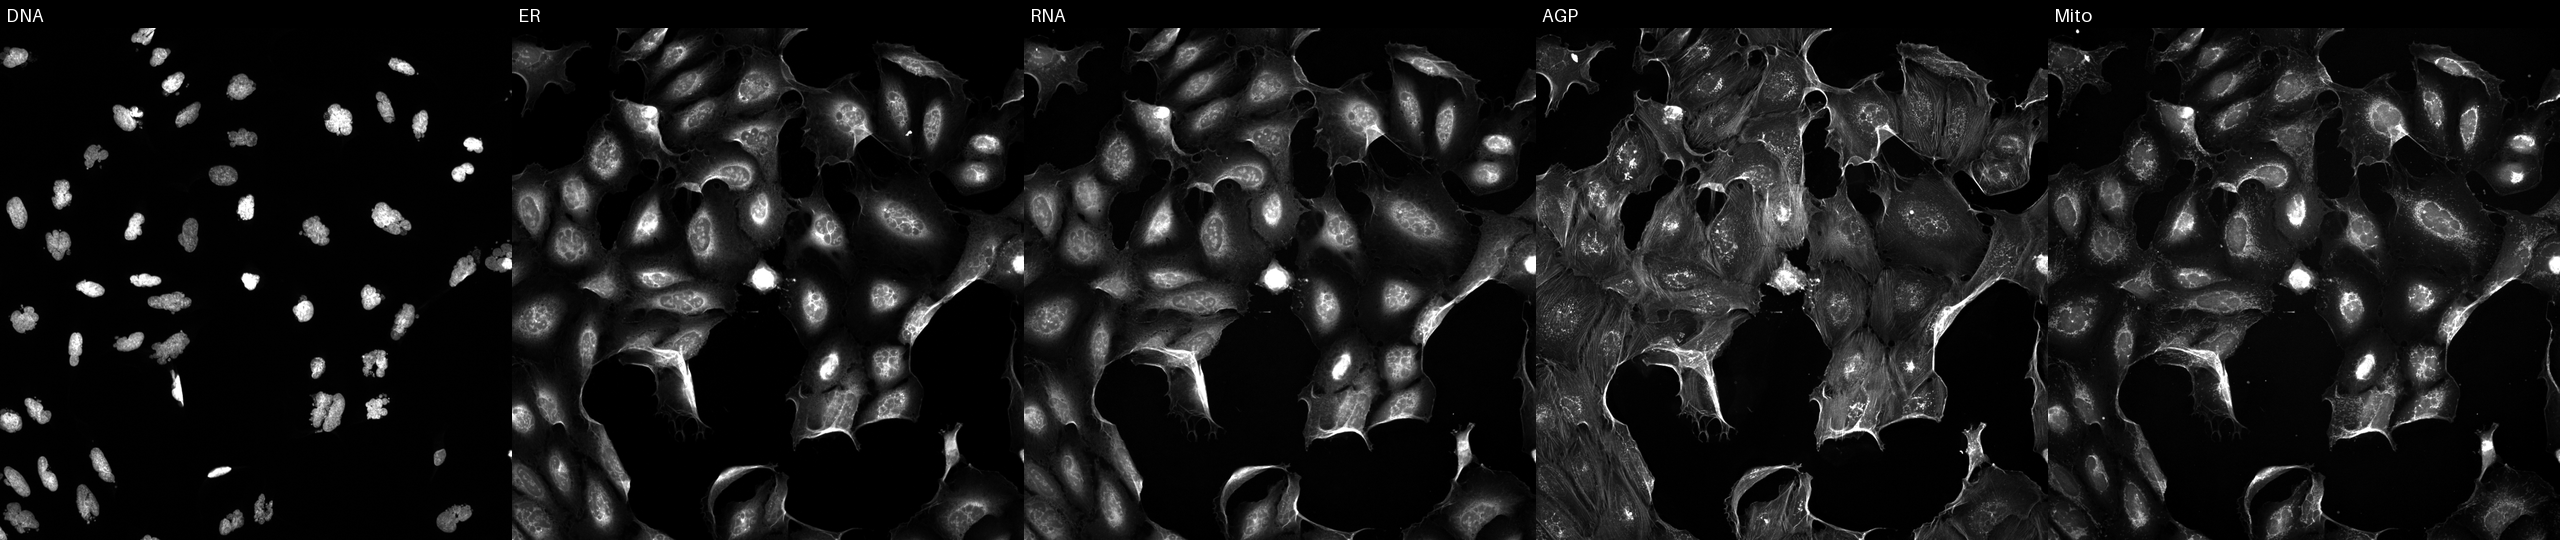
Panels show, left to right, Hoechst 33342, concanavalin A, SYTO 14, phalloidin and WGA, MitoTracker. U2OS osteosarcoma cells treated with AMG900 (positive-control compound) (JUMP id JCP2022_037716). Cell Painting assay, JUMP-CP dataset.